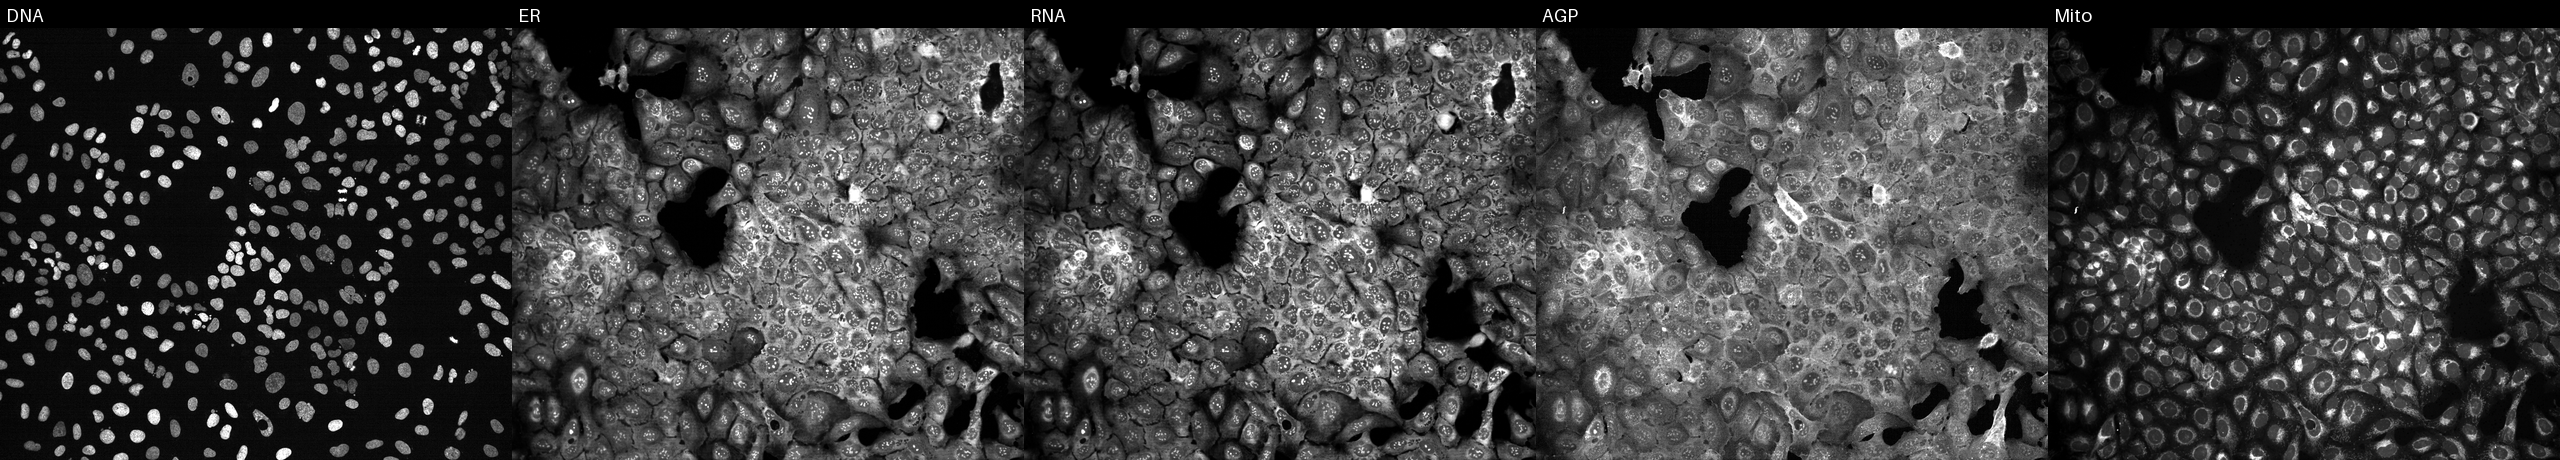
High-content fluorescence microscopy (Cell Painting). Cell line: U2OS. Perturbation: with S100A6 knocked out by CRISPR. From left to right: DNA, ER, RNA, AGP, and Mito.